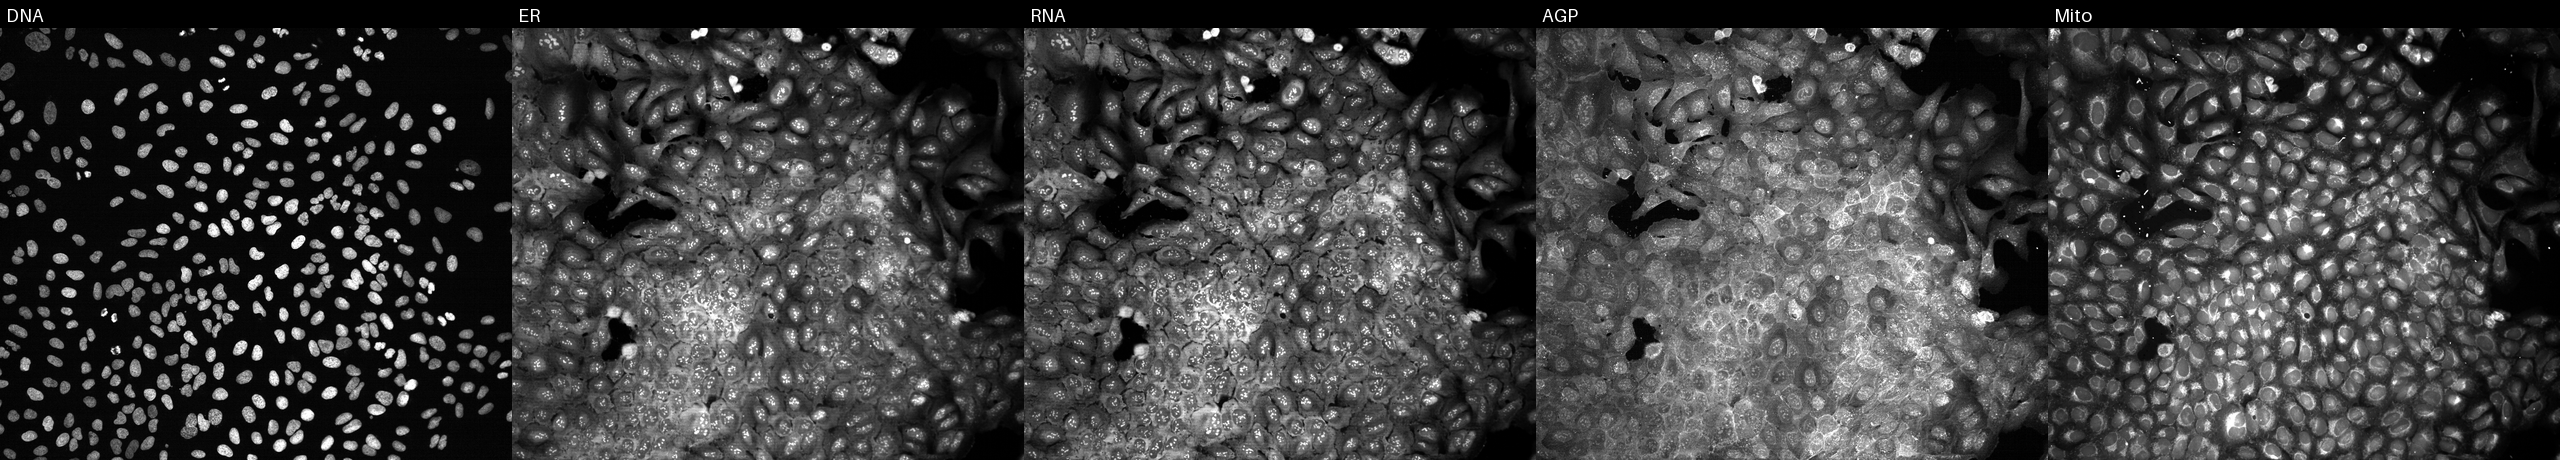
The five panels, left to right, show DNA (nuclei); ER (endoplasmic reticulum); RNA (nucleoli and cytoplasmic RNA); AGP (actin cytoskeleton, Golgi, and plasma membrane); Mito (mitochondria). U2OS osteosarcoma cells with a non-targeting CRISPR guide (negative control). Cell Painting assay, JUMP-CP dataset. Source 13, plate CP-CC9-R5-01, well G02.